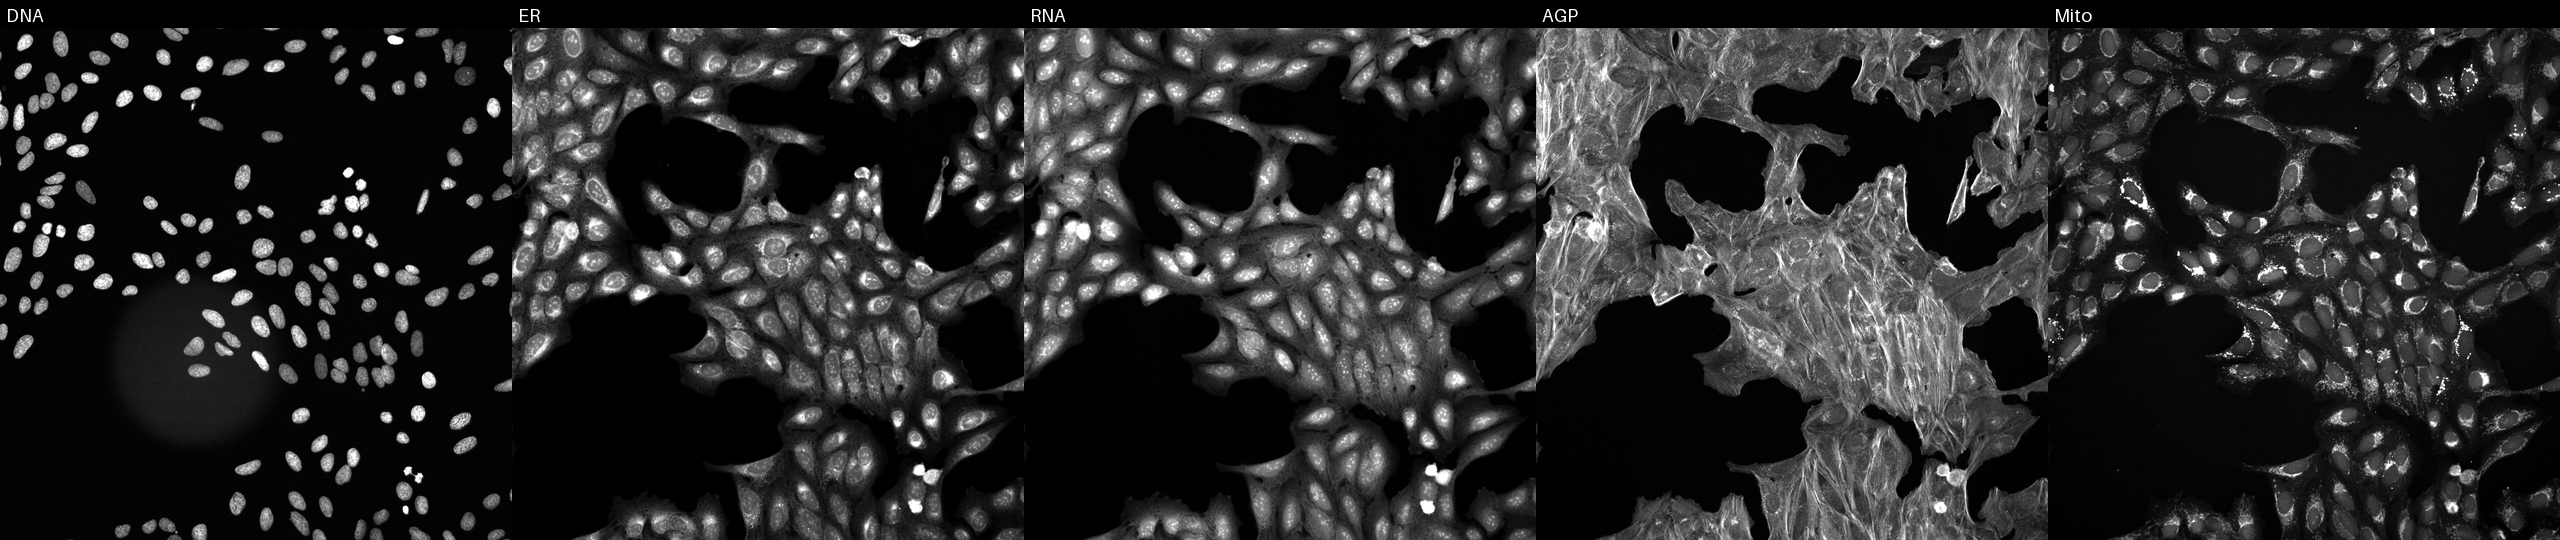
U2OS cells, Cell Painting assay, perturbed with a small-molecule compound (InChIKey SBSPMJKENBGMKC-UHFFFAOYSA-N) (JUMP id JCP2022_082150). Panels show, left to right, DNA (nuclei); ER (endoplasmic reticulum); RNA (nucleoli and cytoplasmic RNA); AGP (actin cytoskeleton, Golgi, and plasma membrane); Mito (mitochondria). Each panel is percentile-stretched 16-bit fluorescence.